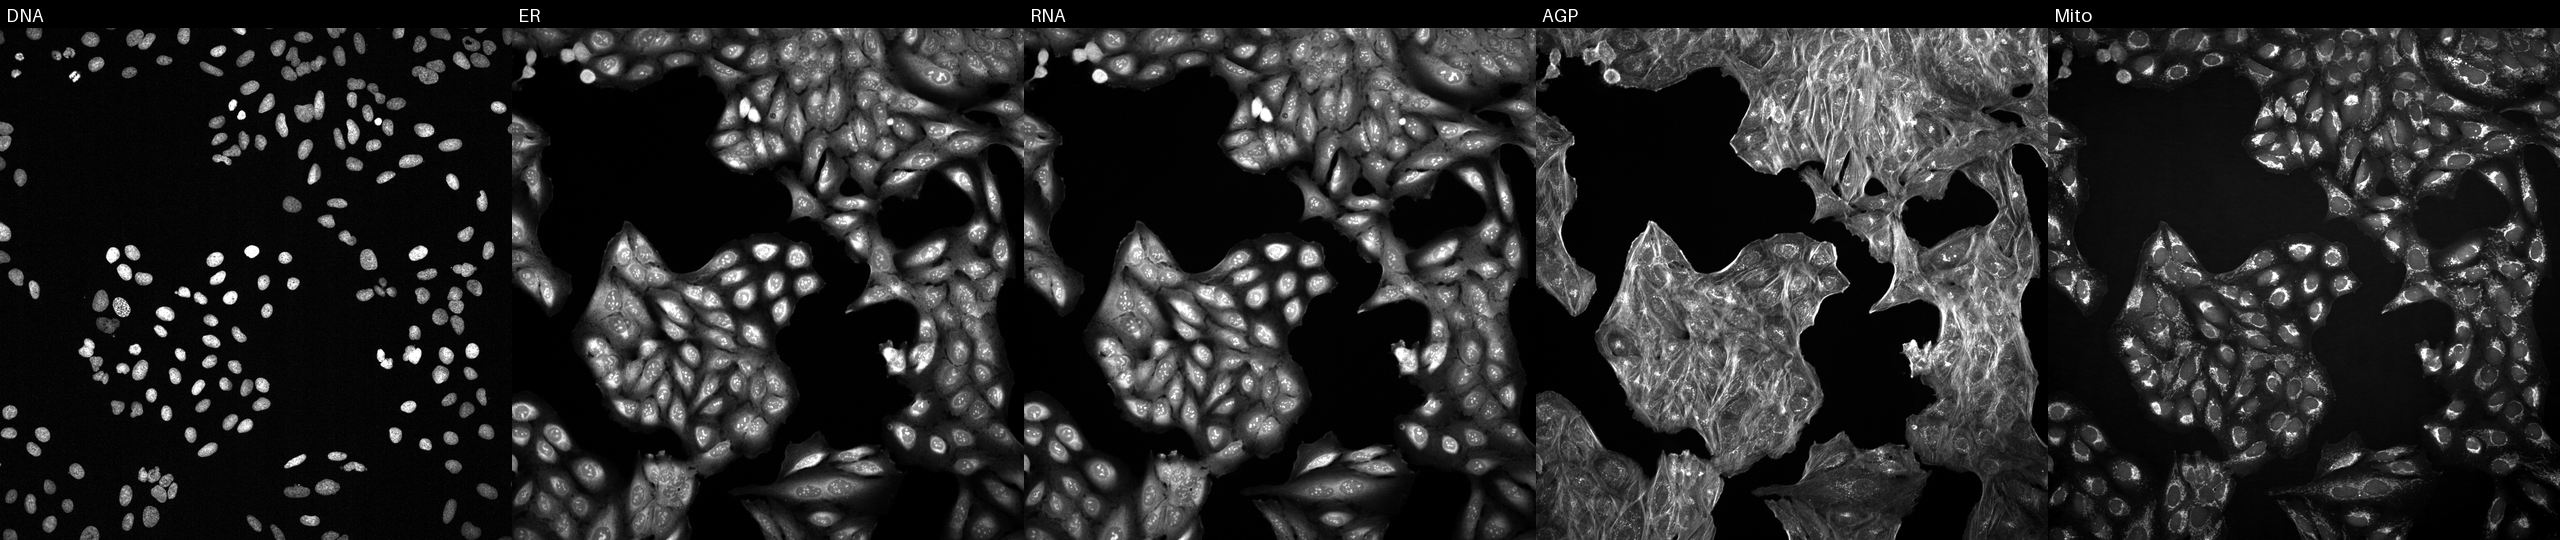
From left to right: DNA (nuclei); ER (endoplasmic reticulum); RNA (nucleoli and cytoplasmic RNA); AGP (actin cytoskeleton, Golgi, and plasma membrane); Mito (mitochondria). U2OS osteosarcoma cells with an unidentified perturbation (not annotated in JUMP metadata). Cell Painting assay, JUMP-CP dataset.